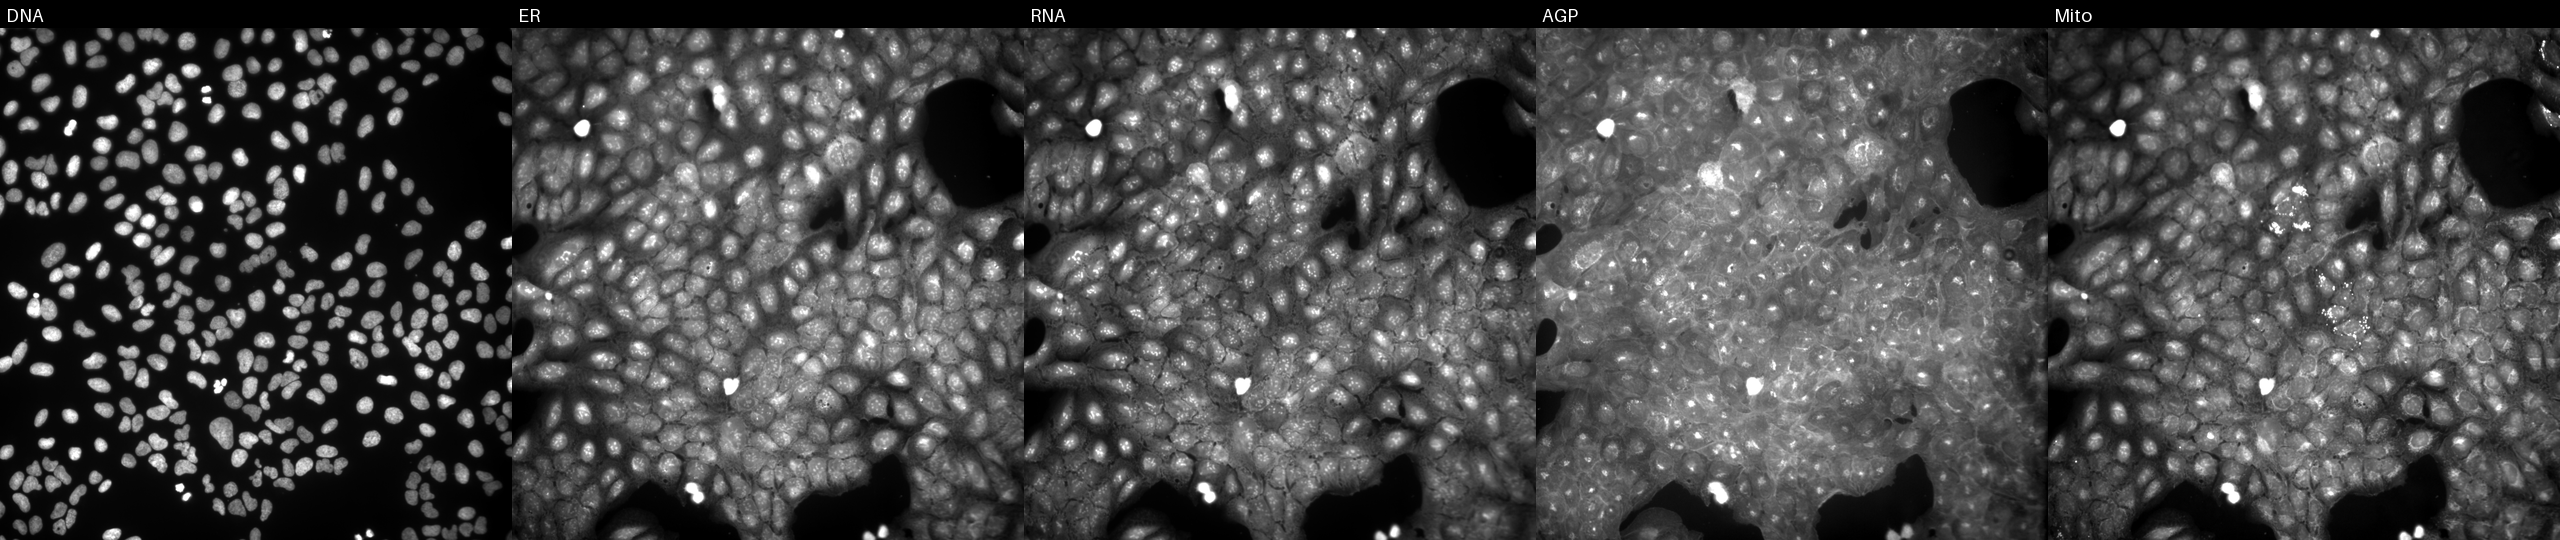
This image strip shows the five Cell Painting channels for a single field of U2OS cells perturbed with a small-molecule compound (InChIKey SCYPWAIDGDEJCR-UHFFFAOYSA-N) (JUMP id JCP2022_082385). Channels (left→right): Hoechst 33342, concanavalin A, SYTO 14, phalloidin and WGA, MitoTracker.